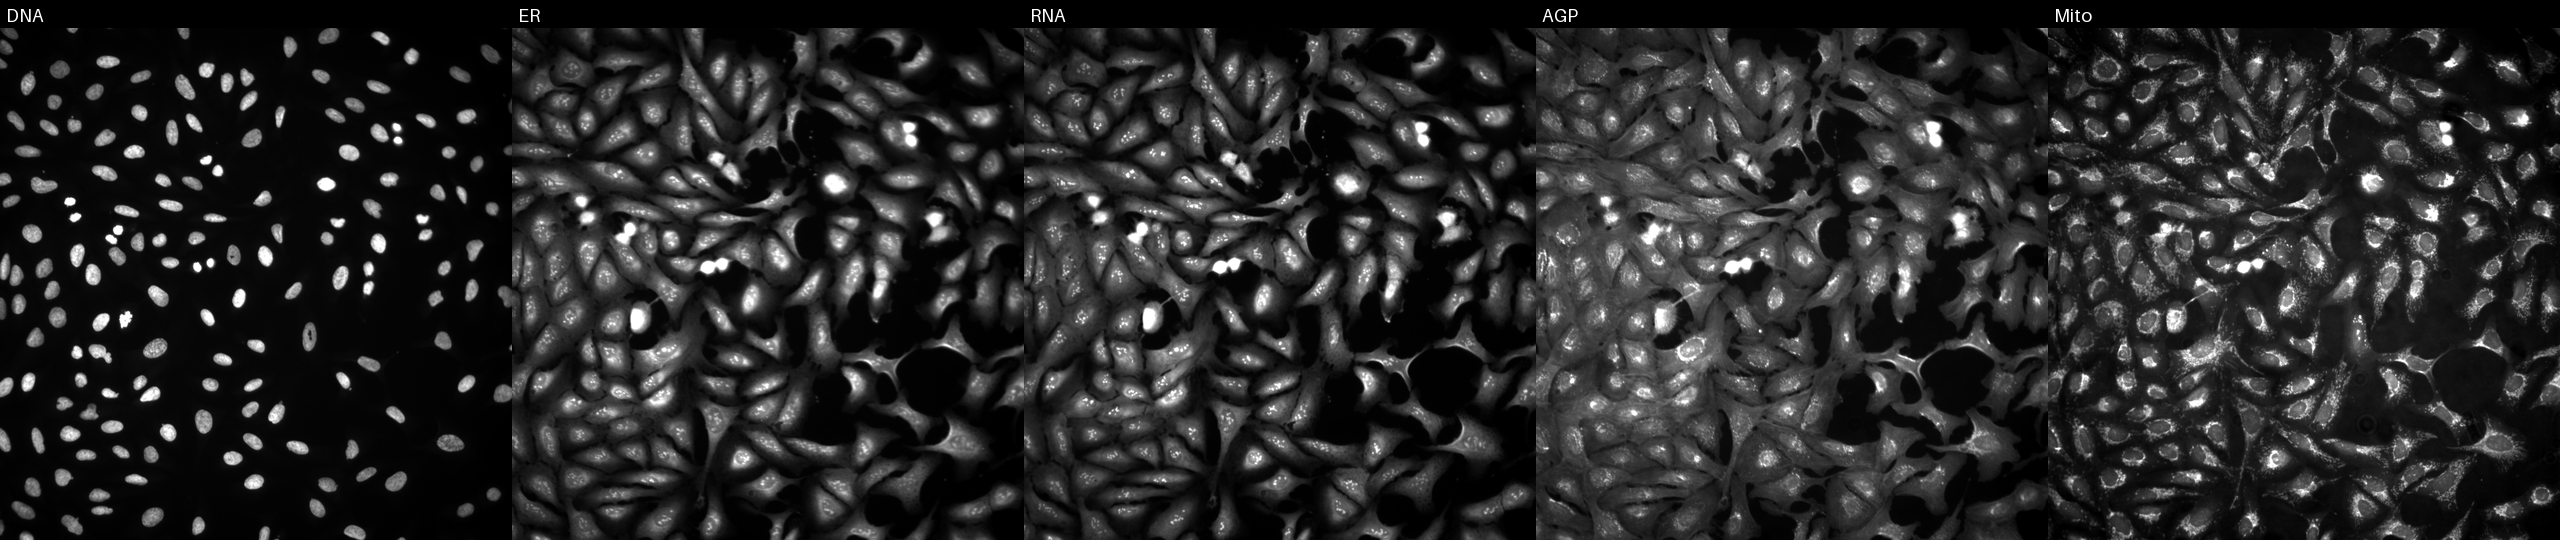
This image strip shows the five Cell Painting channels for a single field of U2OS cells with ARFGAP3 overexpressed (ORF) (JUMP id JCP2022_907493). The five panels, left to right, show DNA, ER, RNA, AGP, and Mito.